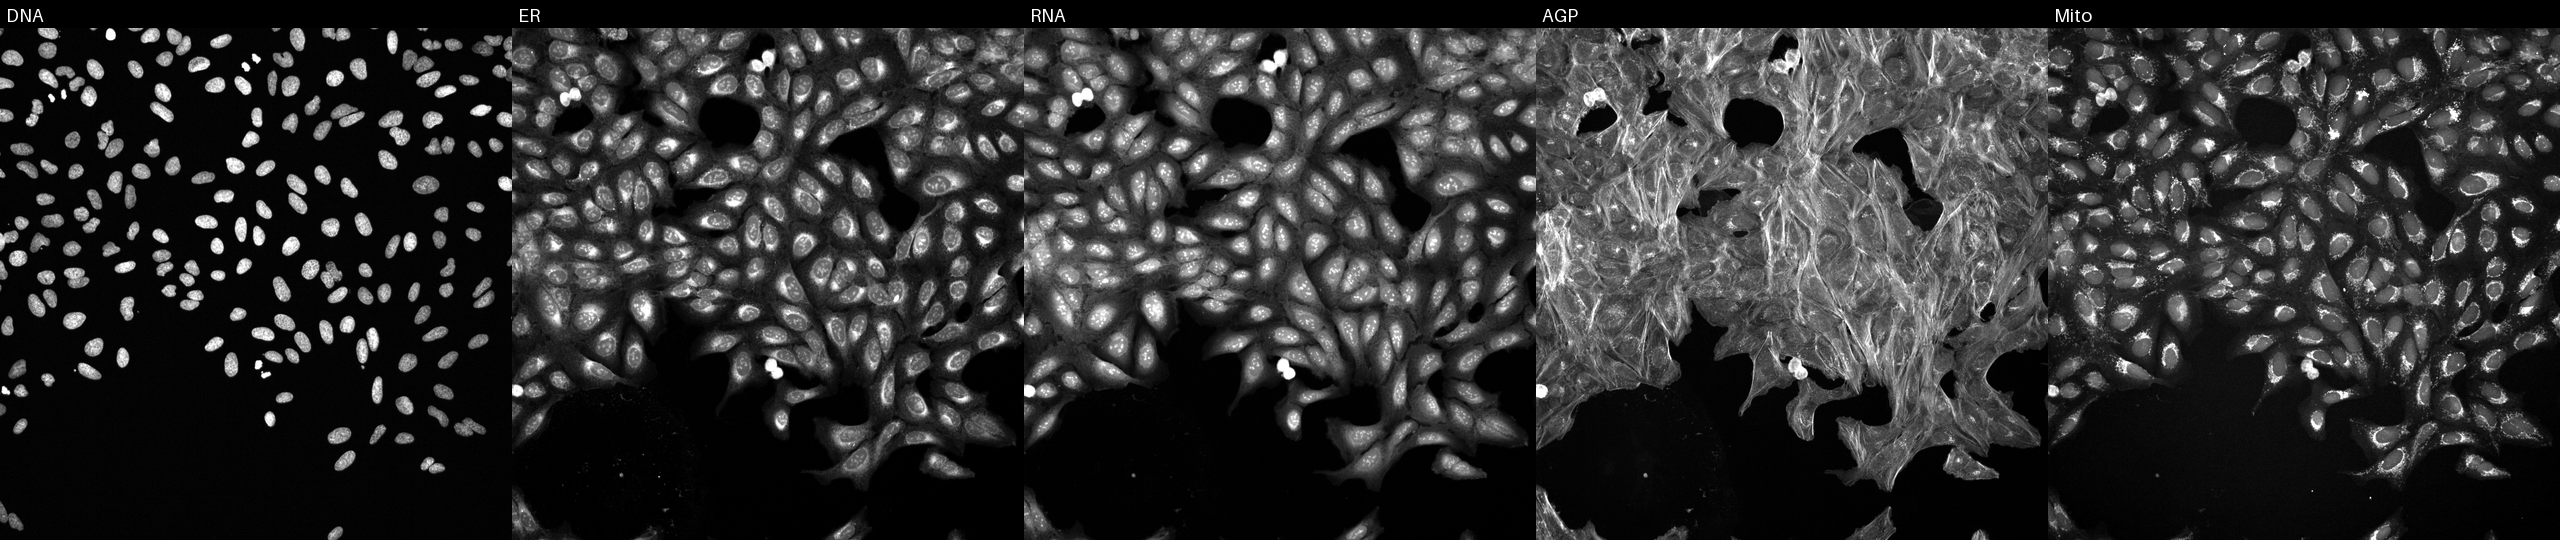
This image strip shows the five Cell Painting channels for a single field of U2OS cells exposed to a small-molecule compound [SMILES: Cc1ccc(C)c(CN2CCCN(c3ccc(Cl)c(N)c3)C2=O)c1] (JUMP id JCP2022_009091). The five panels, left to right, show DNA (nuclei); ER (endoplasmic reticulum); RNA (nucleoli and cytoplasmic RNA); AGP (actin cytoskeleton, Golgi, and plasma membrane); Mito (mitochondria).